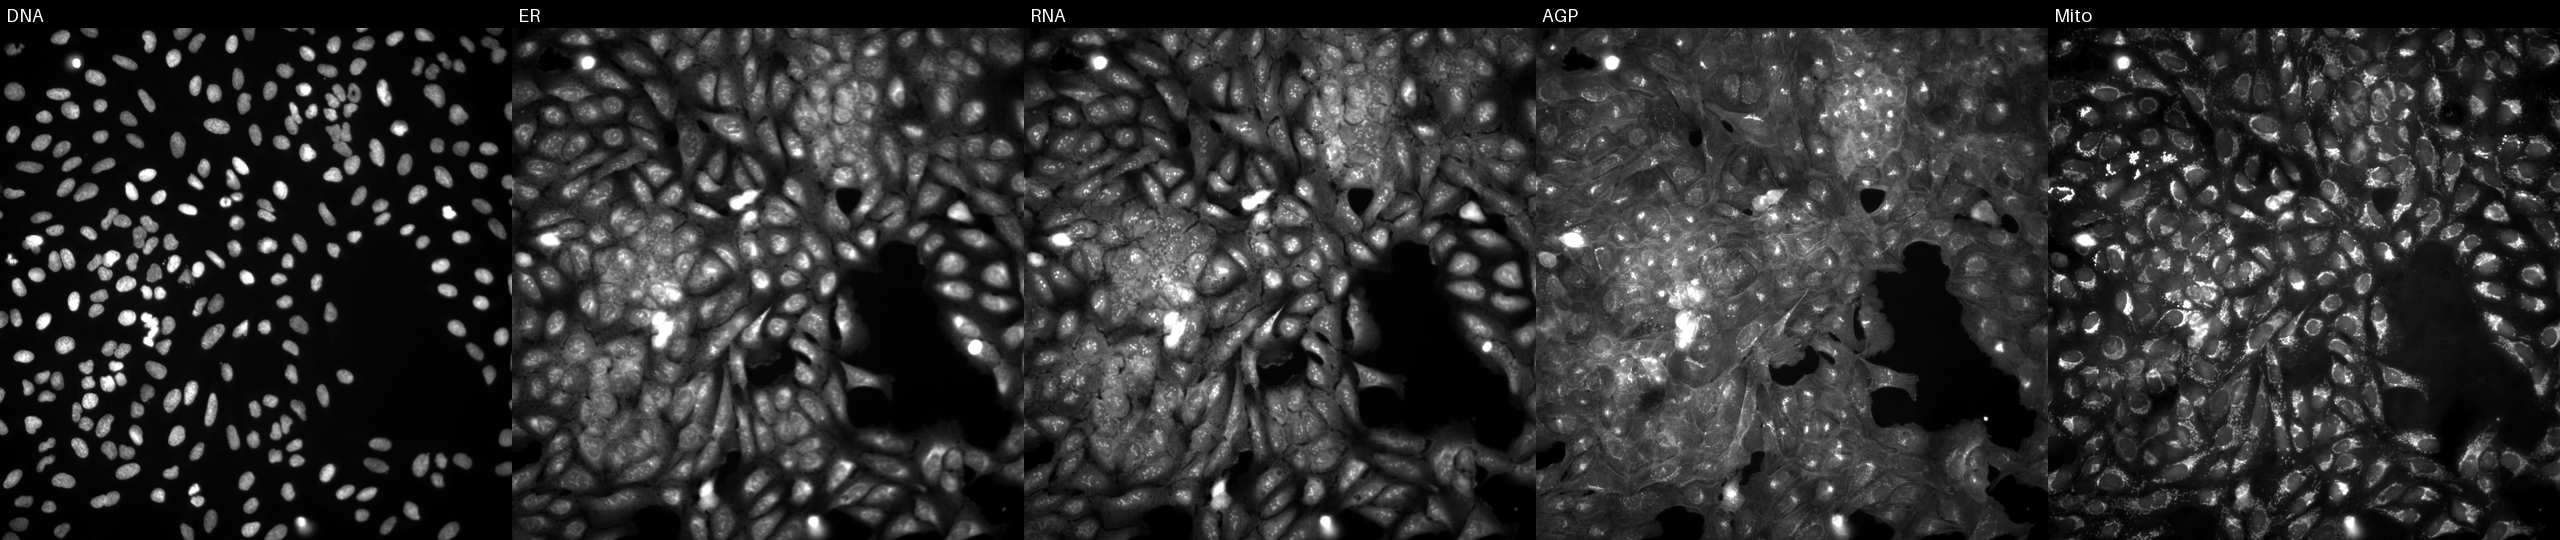
JUMP Cell Painting — ORF plate. U2OS cells in an empty control well (no perturbation). Panels show, left to right, Hoechst 33342, concanavalin A, SYTO 14, phalloidin and WGA, MitoTracker. Source 4, plate BR00123946, well A21.